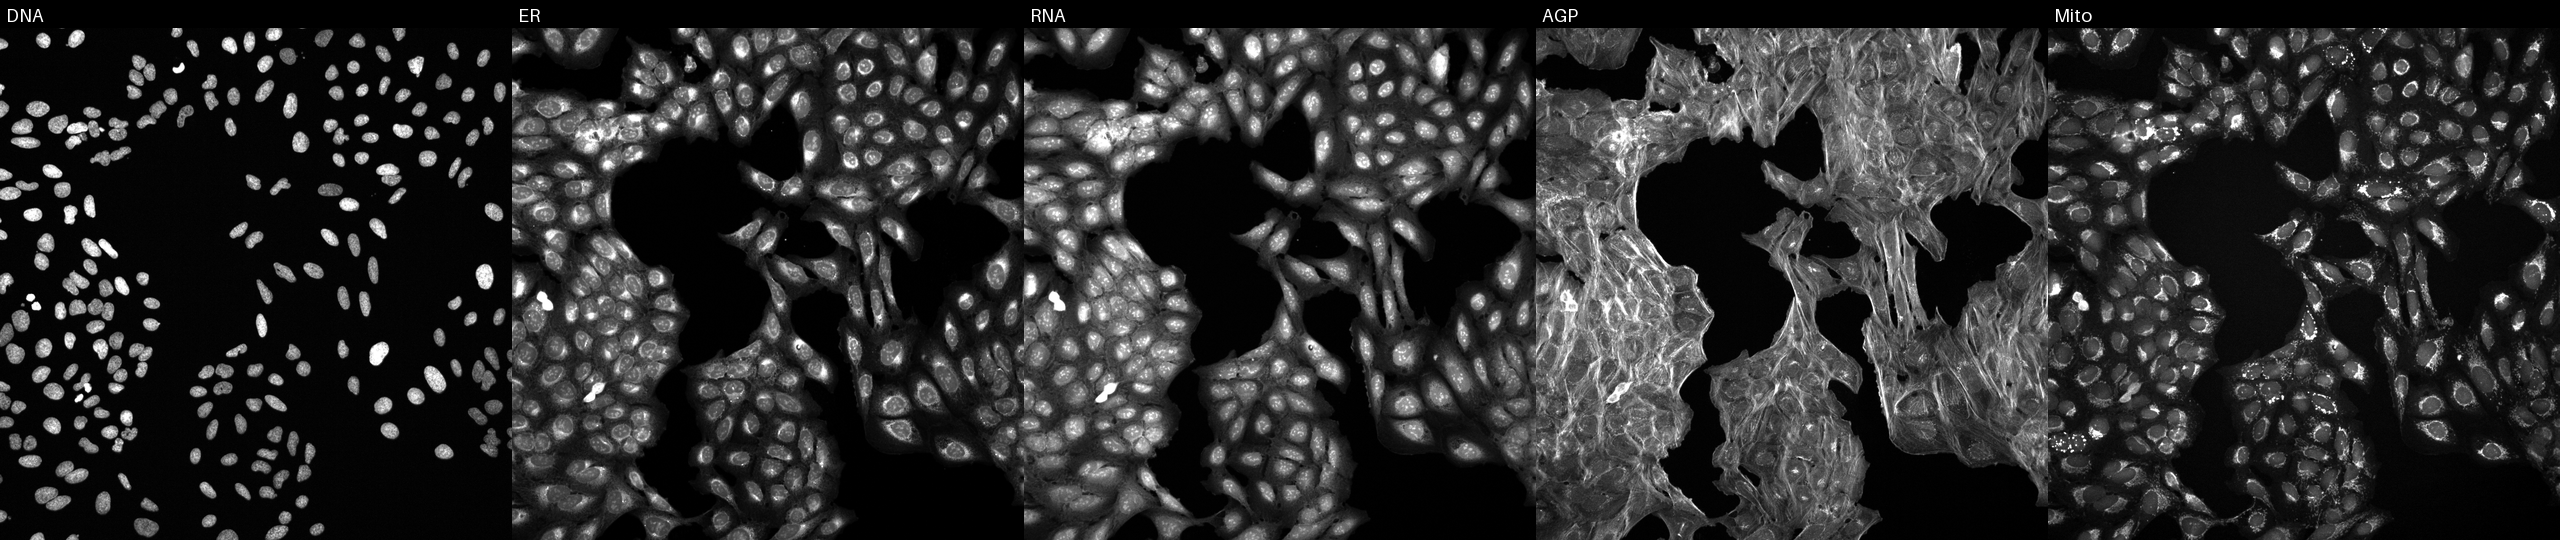
This image strip shows the five Cell Painting channels for a single field of U2OS cells exposed to a small-molecule compound [SMILES: COc1ccc(OC)c(NC(=O)Cn2nc(C)c3cnn(-c4ccccc4C)c3c2=O)c1]. From left to right: DNA (nuclei); ER (endoplasmic reticulum); RNA (nucleoli and cytoplasmic RNA); AGP (actin cytoskeleton, Golgi, and plasma membrane); Mito (mitochondria).